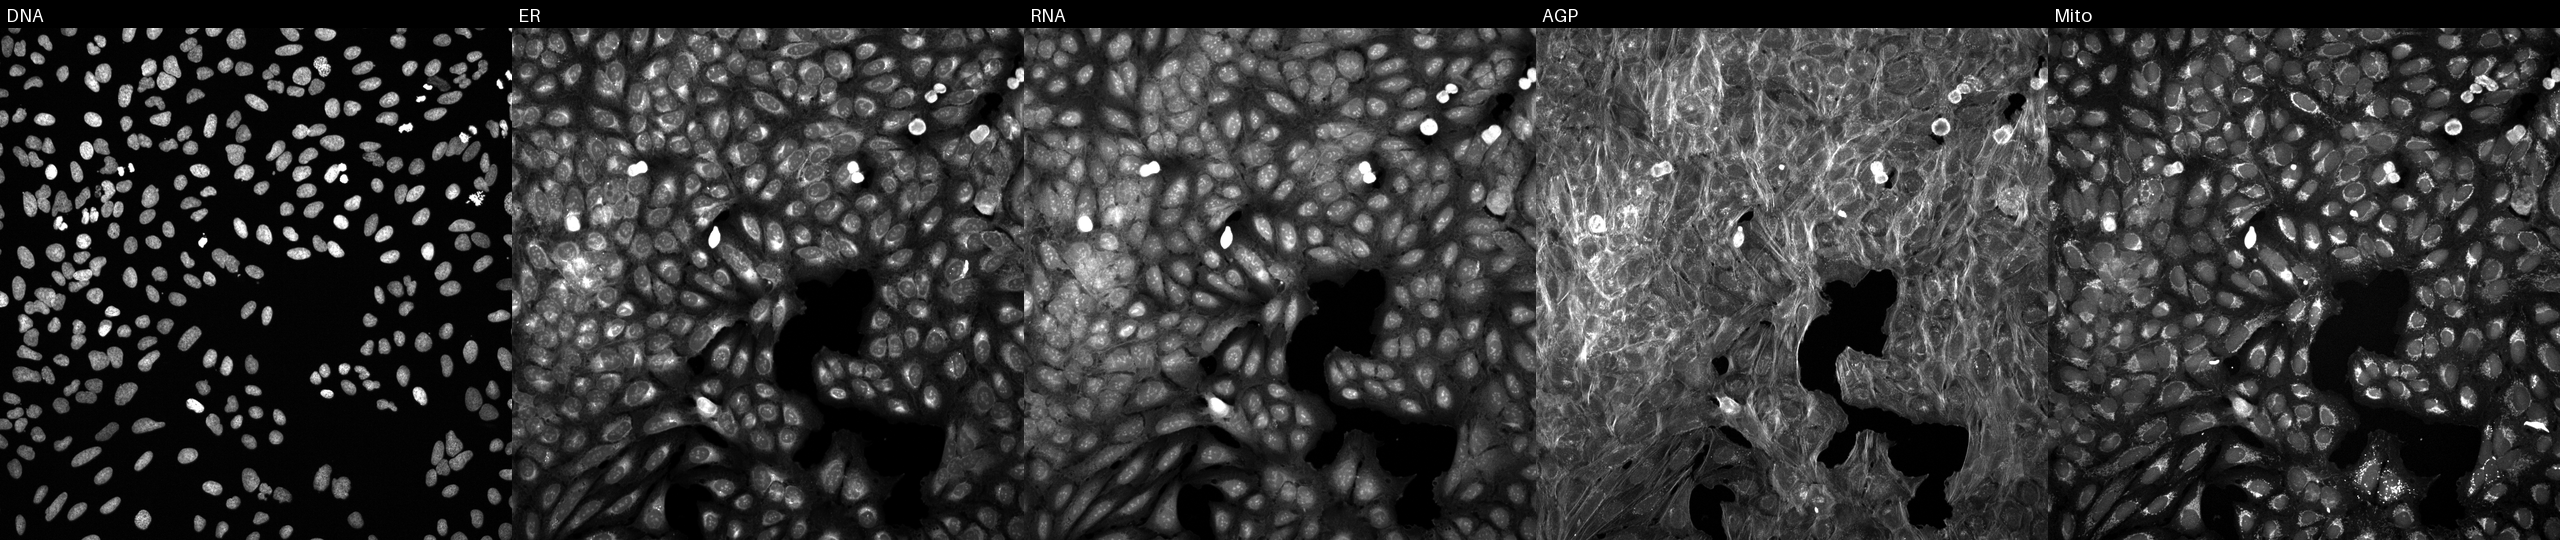
Five-channel Cell Painting image of U2OS cells exposed to DMSO alone as a negative control. Channels (left→right): DNA, ER, RNA, AGP, and Mito.